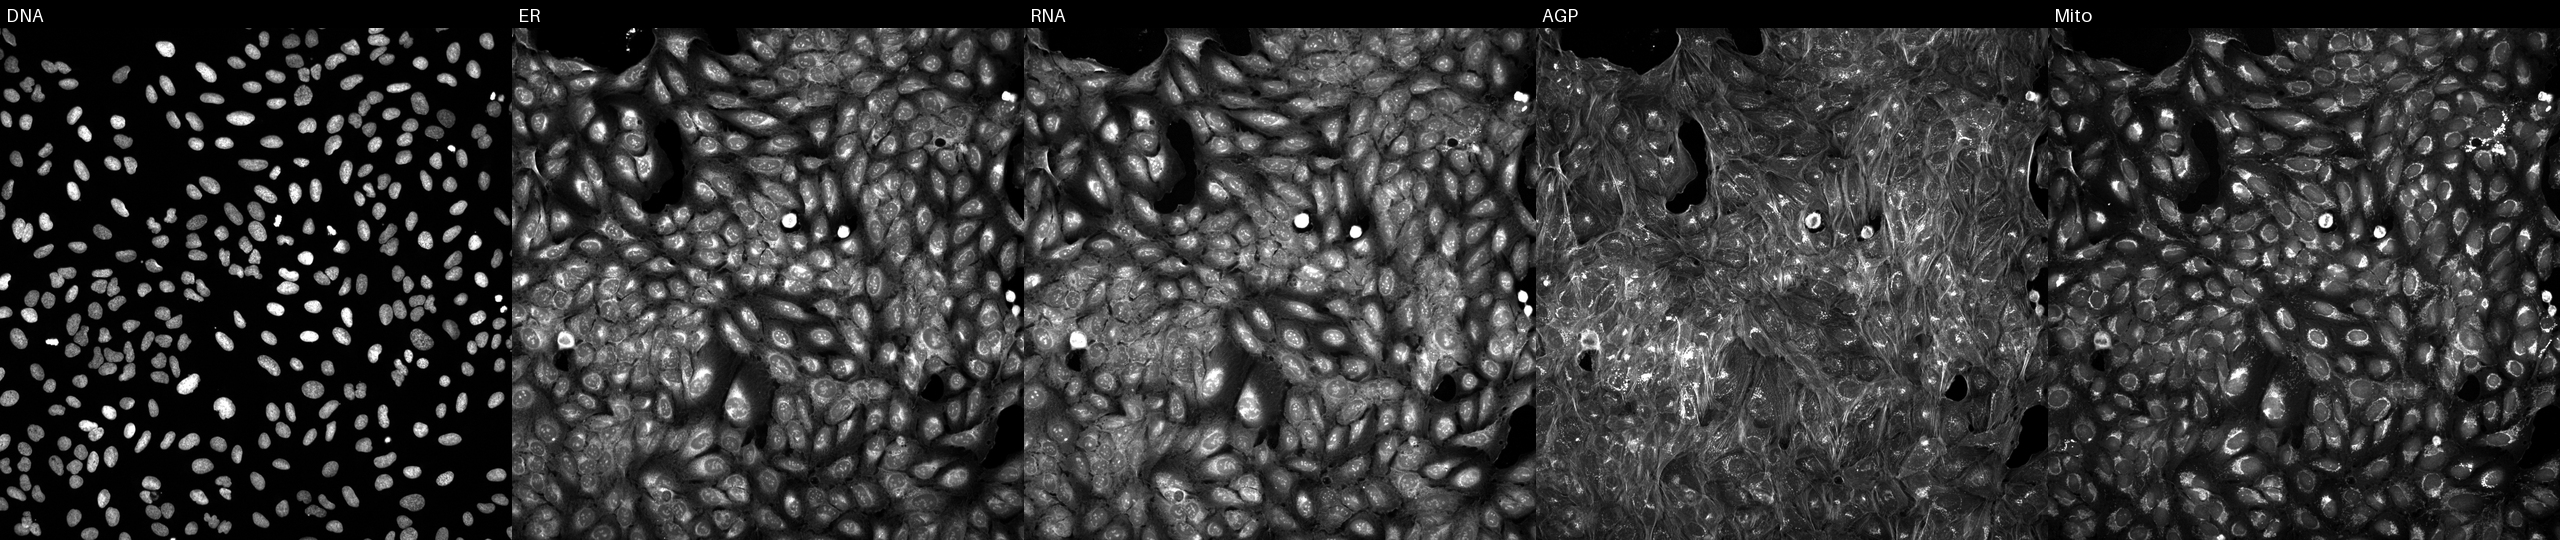
High-content fluorescence microscopy (Cell Painting). Cell line: U2OS. Perturbation: exposed to a small-molecule compound (InChIKey OUZWUKMCLIBBOG-UHFFFAOYSA-N). Panels show, left to right, DNA (nuclei); ER (endoplasmic reticulum); RNA (nucleoli and cytoplasmic RNA); AGP (actin cytoskeleton, Golgi, and plasma membrane); Mito (mitochondria). Source 5, plate ACPJUM032, well I24.